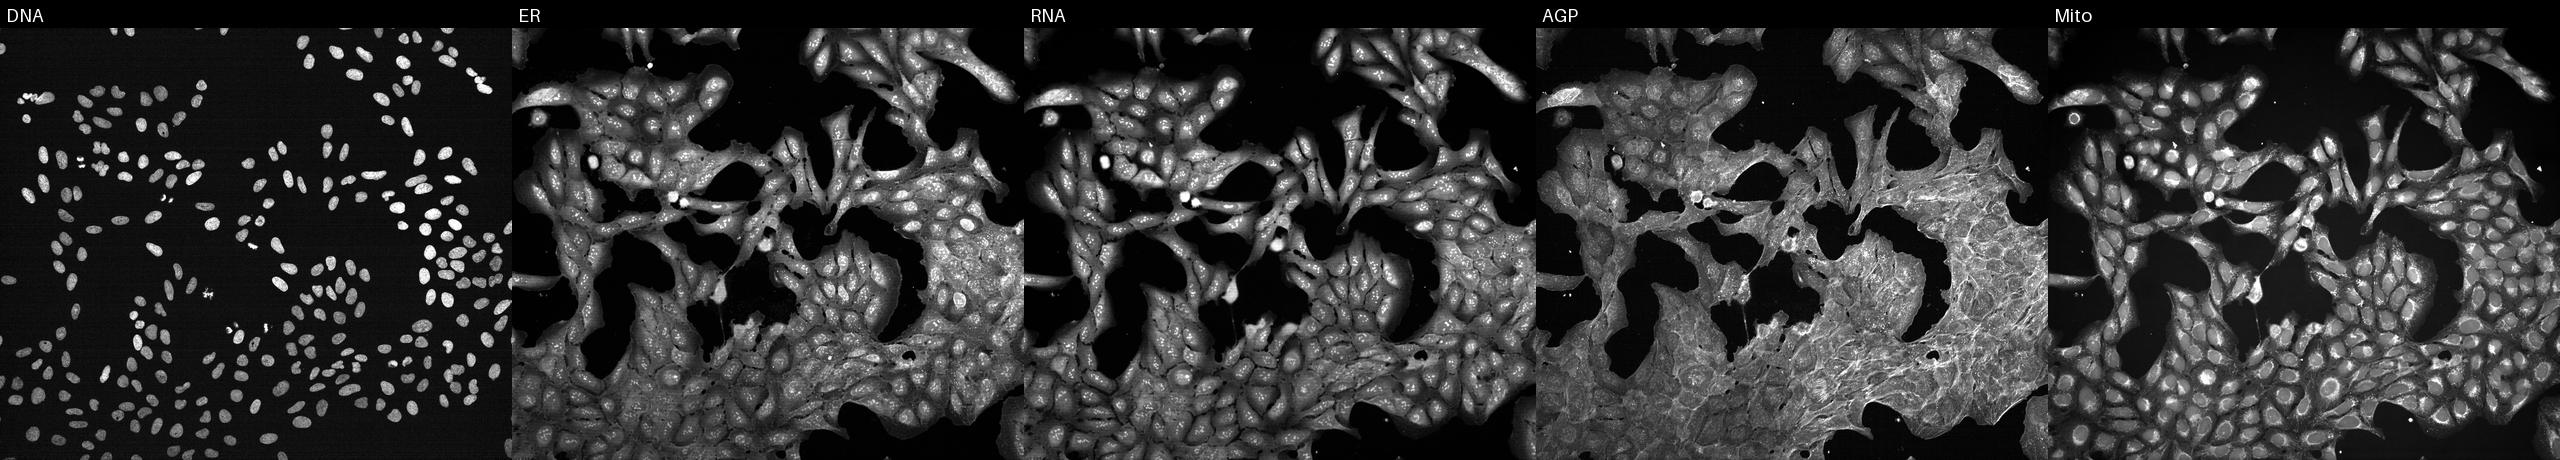
JUMP Cell Painting — TARGET2 plate. U2OS cells perturbed with a small-molecule compound (InChIKey LLIFMNUXGDHTRO-UHFFFAOYSA-N) (JUMP id JCP2022_050162). From left to right: DNA (nuclei); ER (endoplasmic reticulum); RNA (nucleoli and cytoplasmic RNA); AGP (actin cytoskeleton, Golgi, and plasma membrane); Mito (mitochondria). Source 7, plate CP2-SC1-25, well P09.